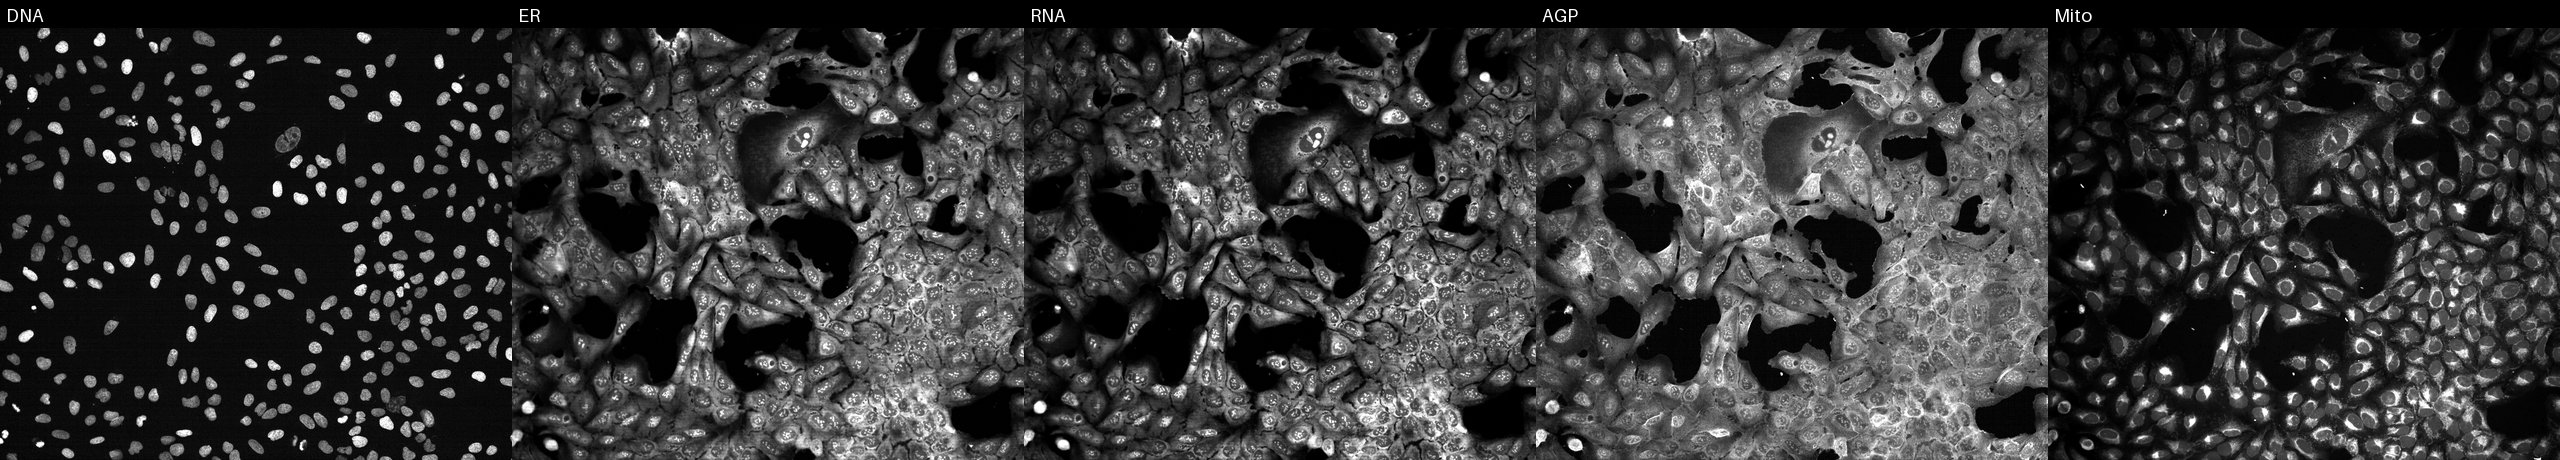
JUMP Cell Painting — CRISPR plate. U2OS cells with JRKL knocked out by CRISPR. The five panels, left to right, show DNA (nuclei); ER (endoplasmic reticulum); RNA (nucleoli and cytoplasmic RNA); AGP (actin cytoskeleton, Golgi, and plasma membrane); Mito (mitochondria).